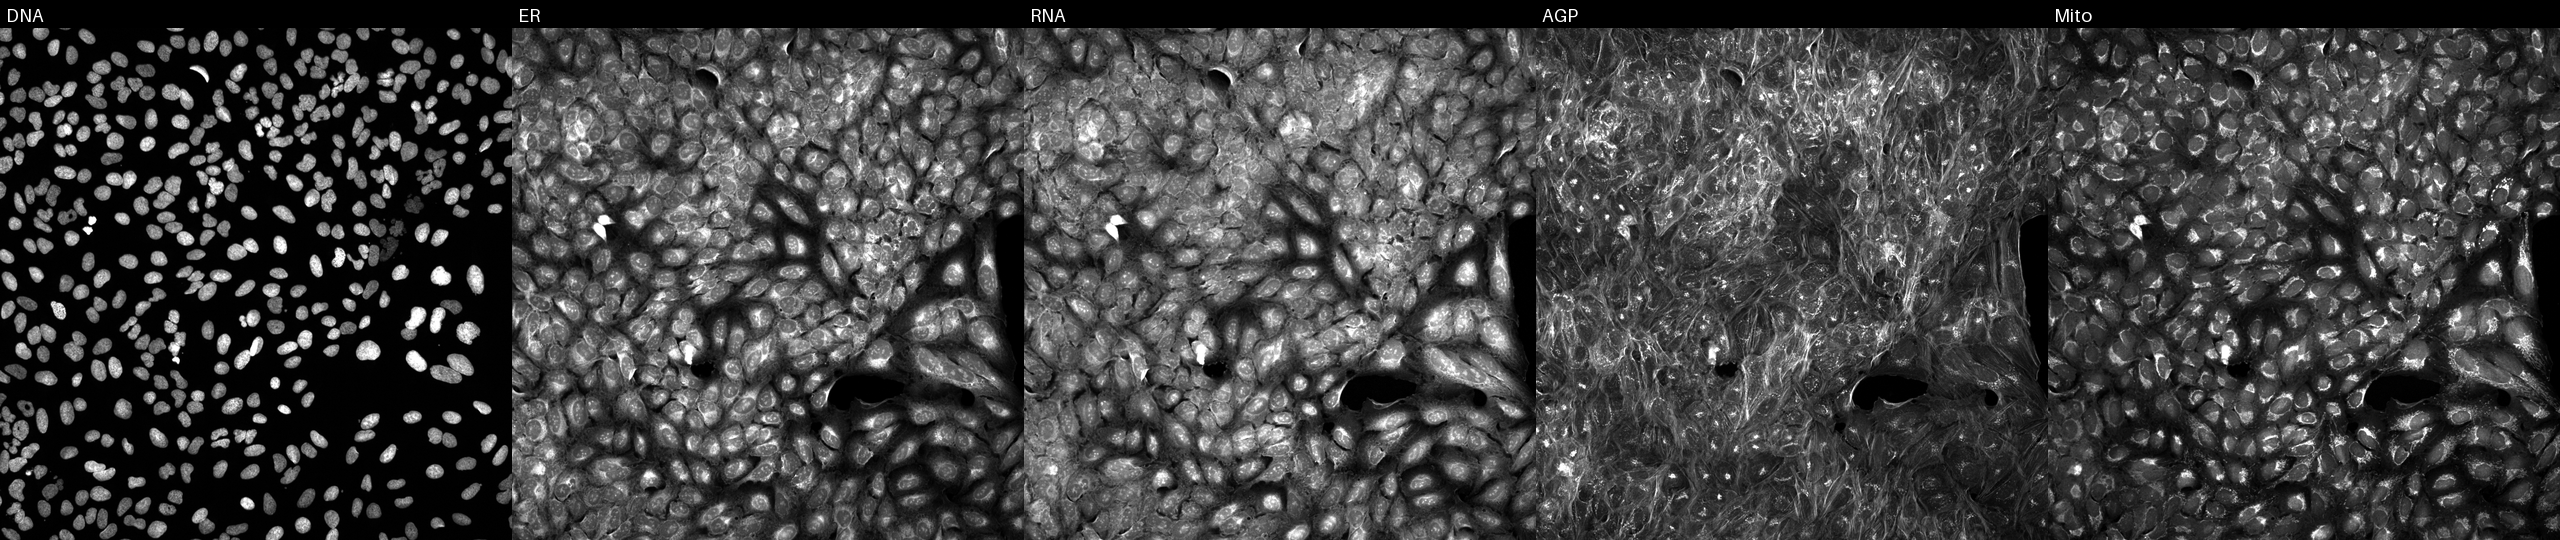
High-content fluorescence microscopy (Cell Painting). Cell line: U2OS. Perturbation: treated with DMSO vehicle only (negative control) (JUMP id JCP2022_033924). Channels (left→right): Hoechst 33342, concanavalin A, SYTO 14, phalloidin and WGA, MitoTracker. Source 5, plate ACPJUM012, well K24.